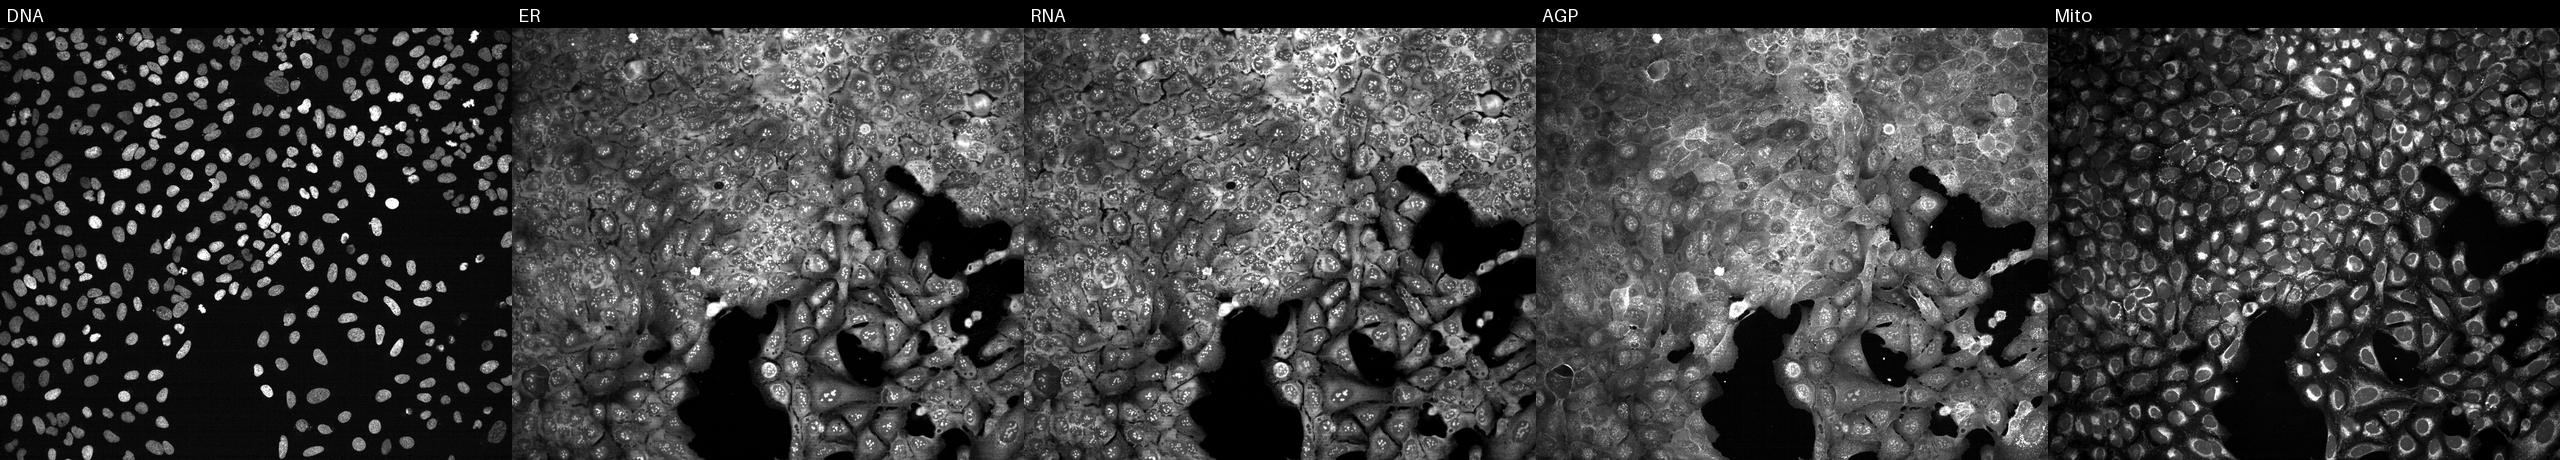
This image strip shows the five Cell Painting channels for a single field of U2OS cells following CRISPR knockout of ALDH1A2. Panels show, left to right, DNA, ER, RNA, AGP, and Mito.